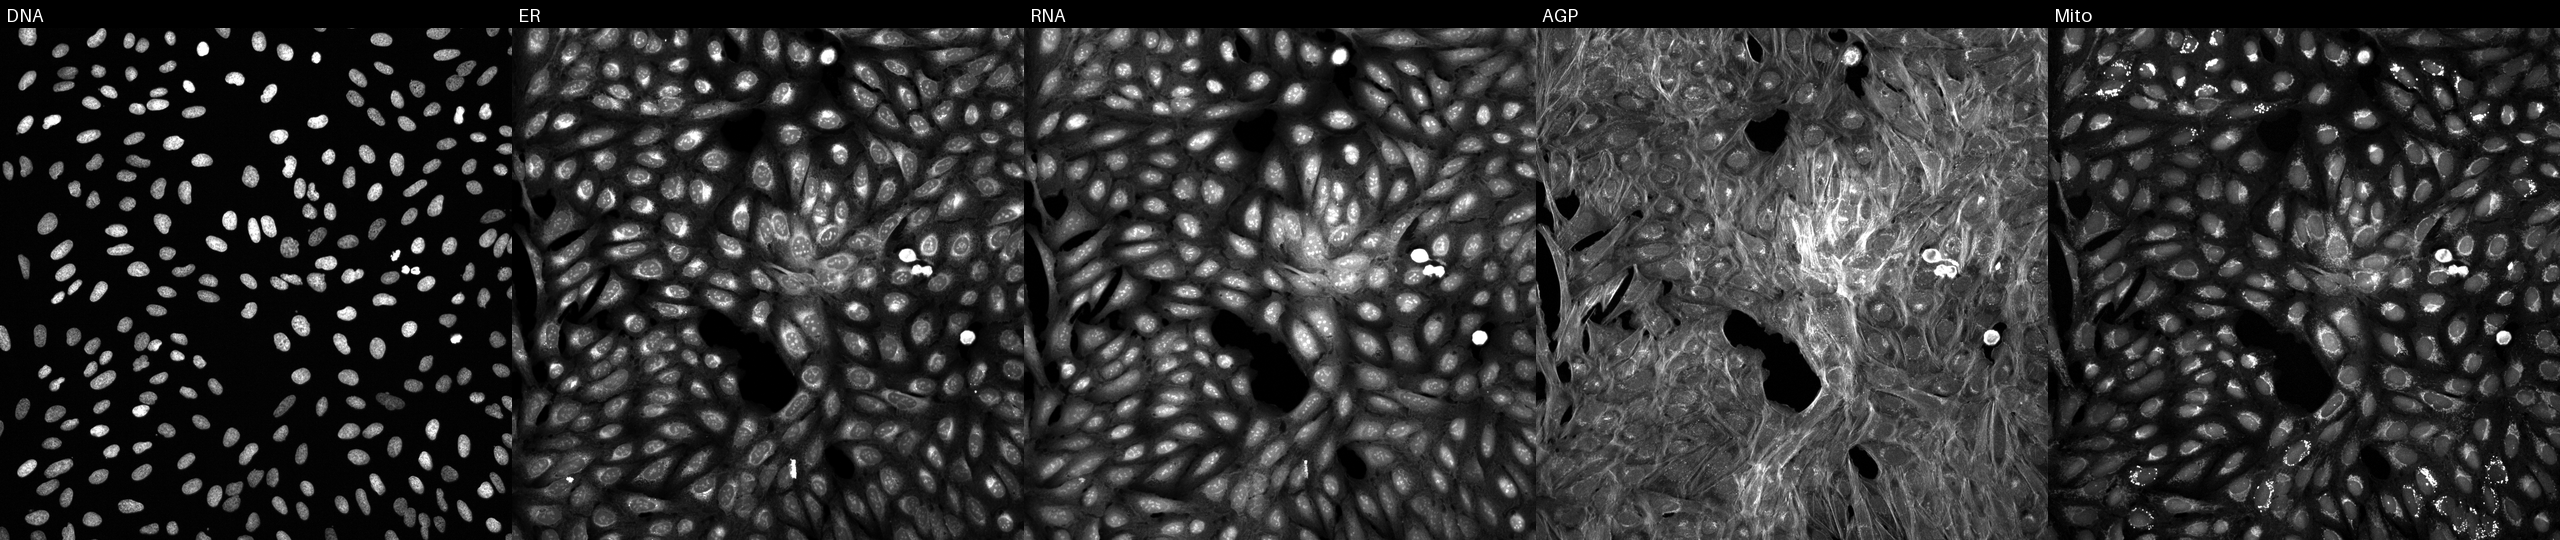
JUMP Cell Painting — TARGET2 plate. U2OS cells treated with a small-molecule compound [SMILES: CCOC(=O)c1ncc2[nH]c3ccc(OCc4ccccc4)cc3c2c1COC] (JUMP id JCP2022_002118). Panels show, left to right, DNA (nuclei); ER (endoplasmic reticulum); RNA (nucleoli and cytoplasmic RNA); AGP (actin cytoskeleton, Golgi, and plasma membrane); Mito (mitochondria).